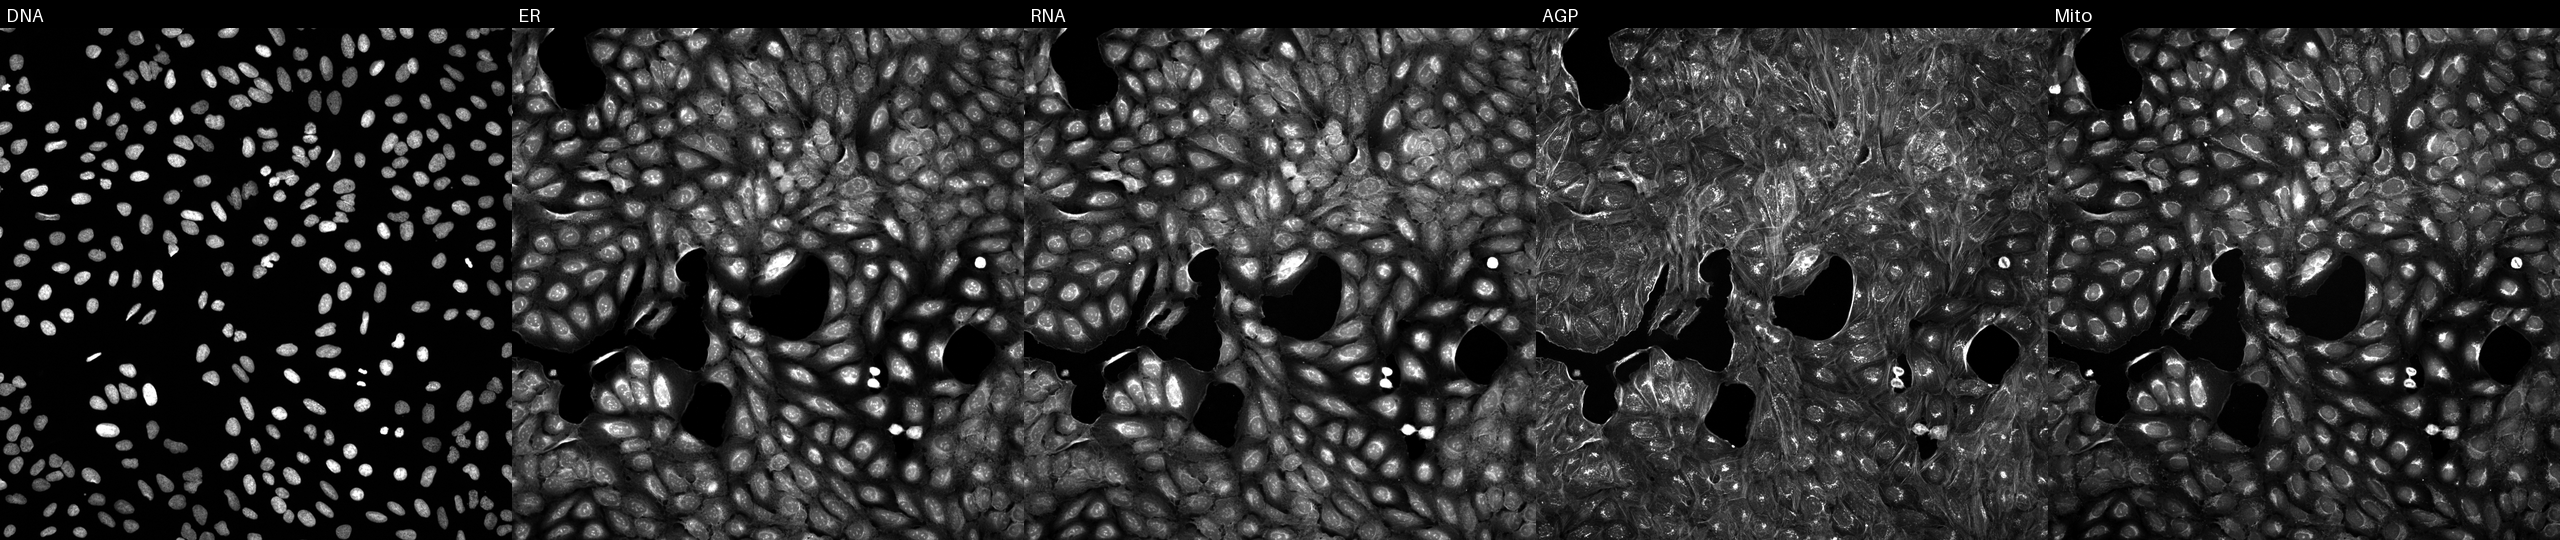
JUMP Cell Painting — COMPOUND plate. U2OS cells perturbed with a small-molecule compound (InChIKey ZTDRXONQCWBYQG-UHFFFAOYSA-N) [SMILES: Cc1cc(C)cc(C2(C(=O)NCCS(N)(=O)=O)CC2)c1]. Channels (left→right): DNA (nuclei); ER (endoplasmic reticulum); RNA (nucleoli and cytoplasmic RNA); AGP (actin cytoskeleton, Golgi, and plasma membrane); Mito (mitochondria).